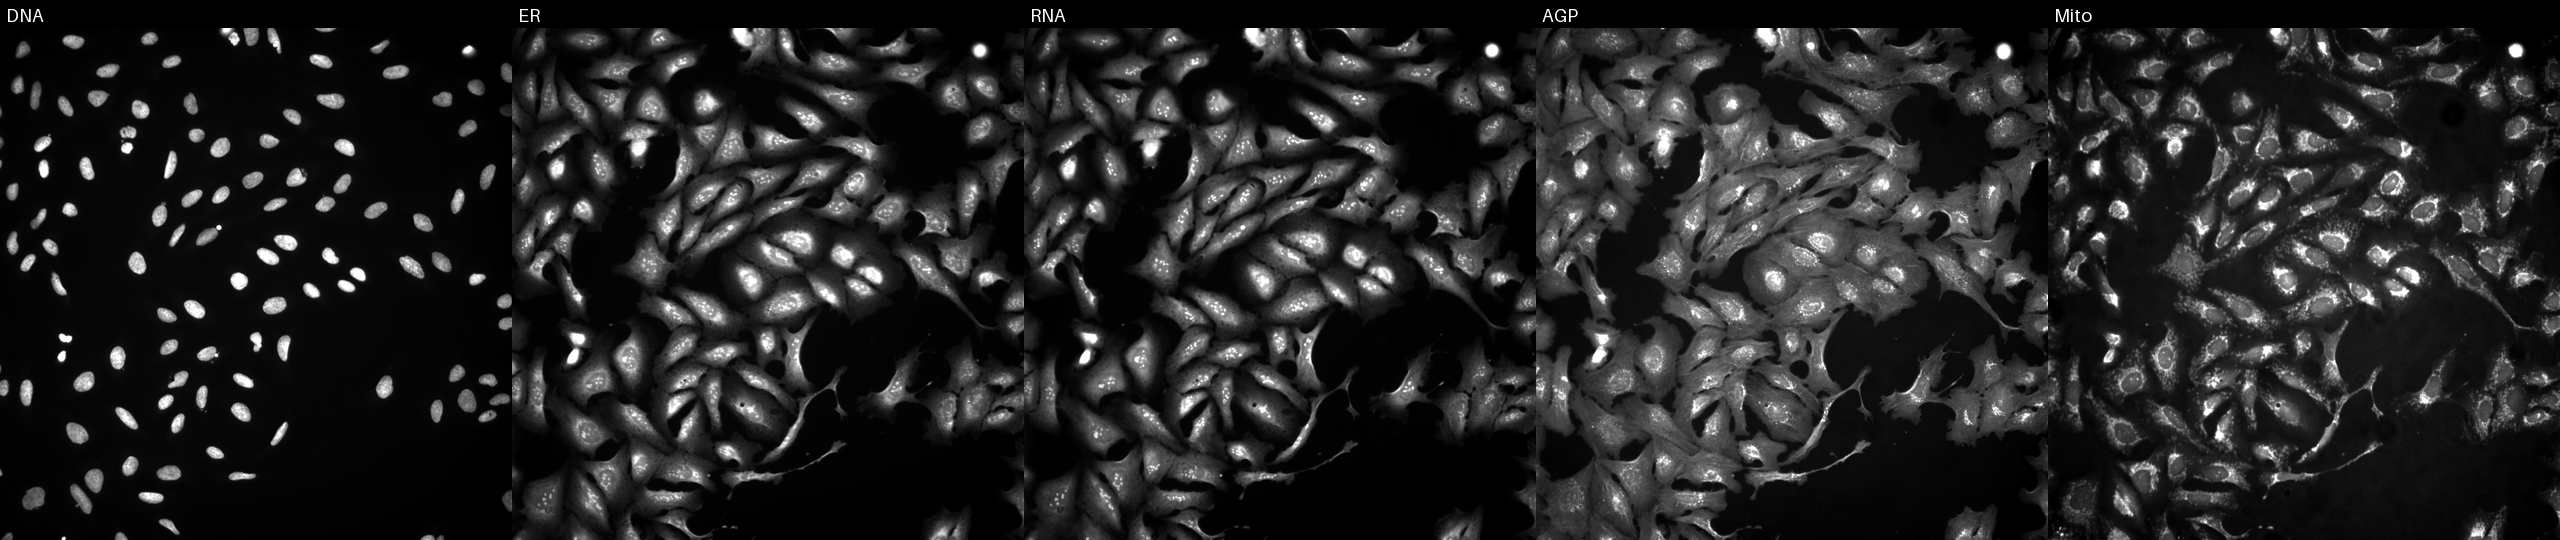
High-content fluorescence microscopy (Cell Painting). Cell line: U2OS. Perturbation: overexpressing SH3BP4 via ORF transduction (JUMP id JCP2022_902655). Panels show, left to right, DNA, ER, RNA, AGP, and Mito. Source 4, plate BR00124787, well P15.